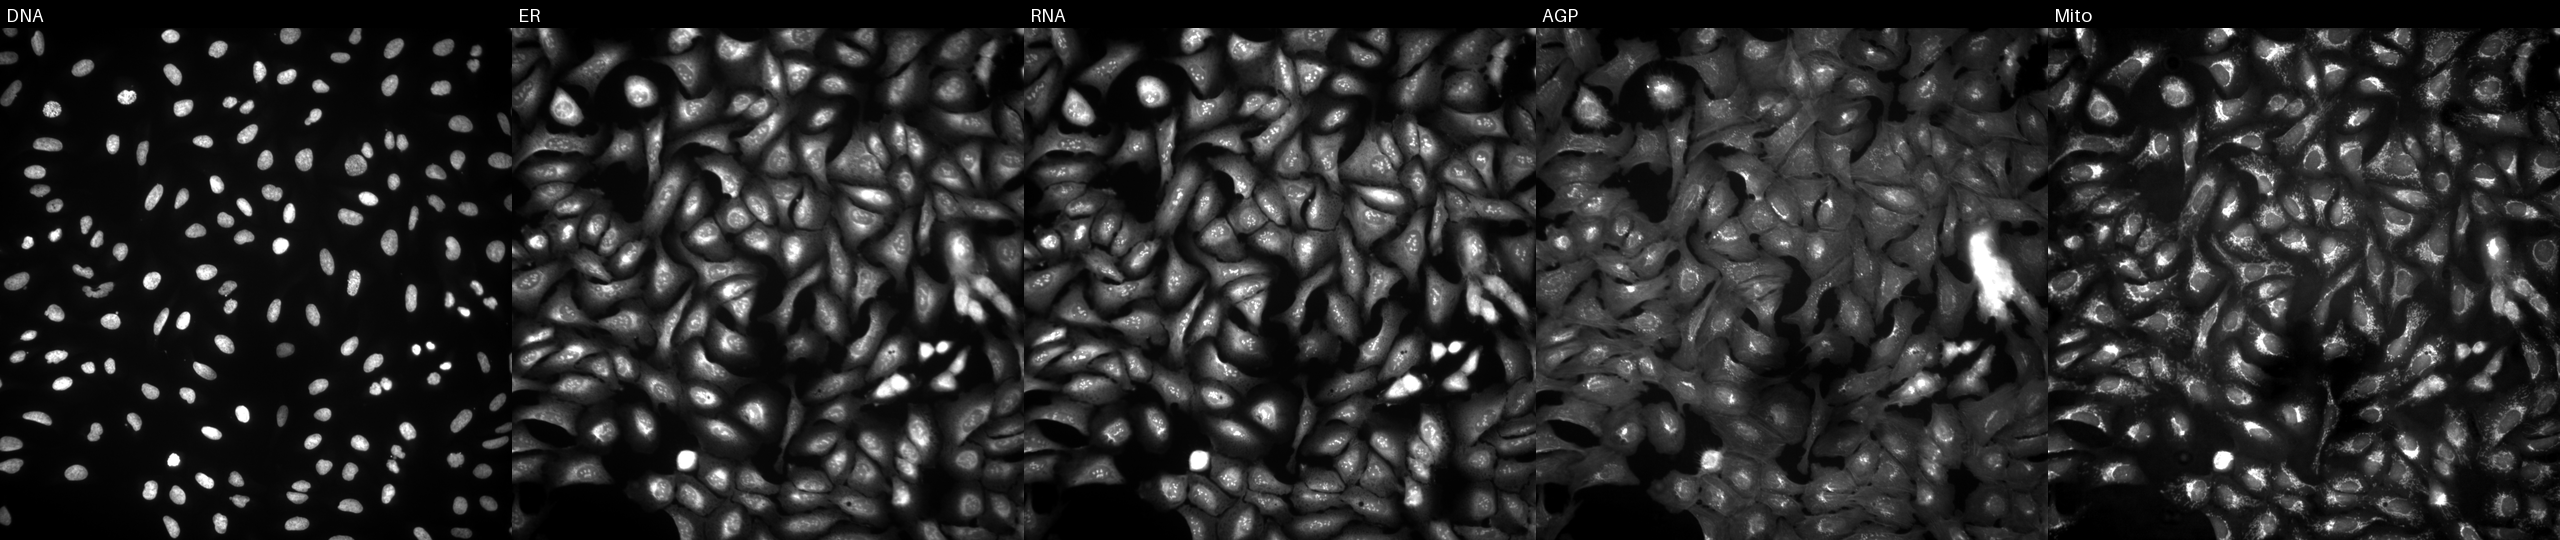
High-content fluorescence microscopy (Cell Painting). Cell line: U2OS. Perturbation: with FAM153A overexpressed (ORF) (JUMP id JCP2022_912800). Channels (left→right): Hoechst 33342, concanavalin A, SYTO 14, phalloidin and WGA, MitoTracker.